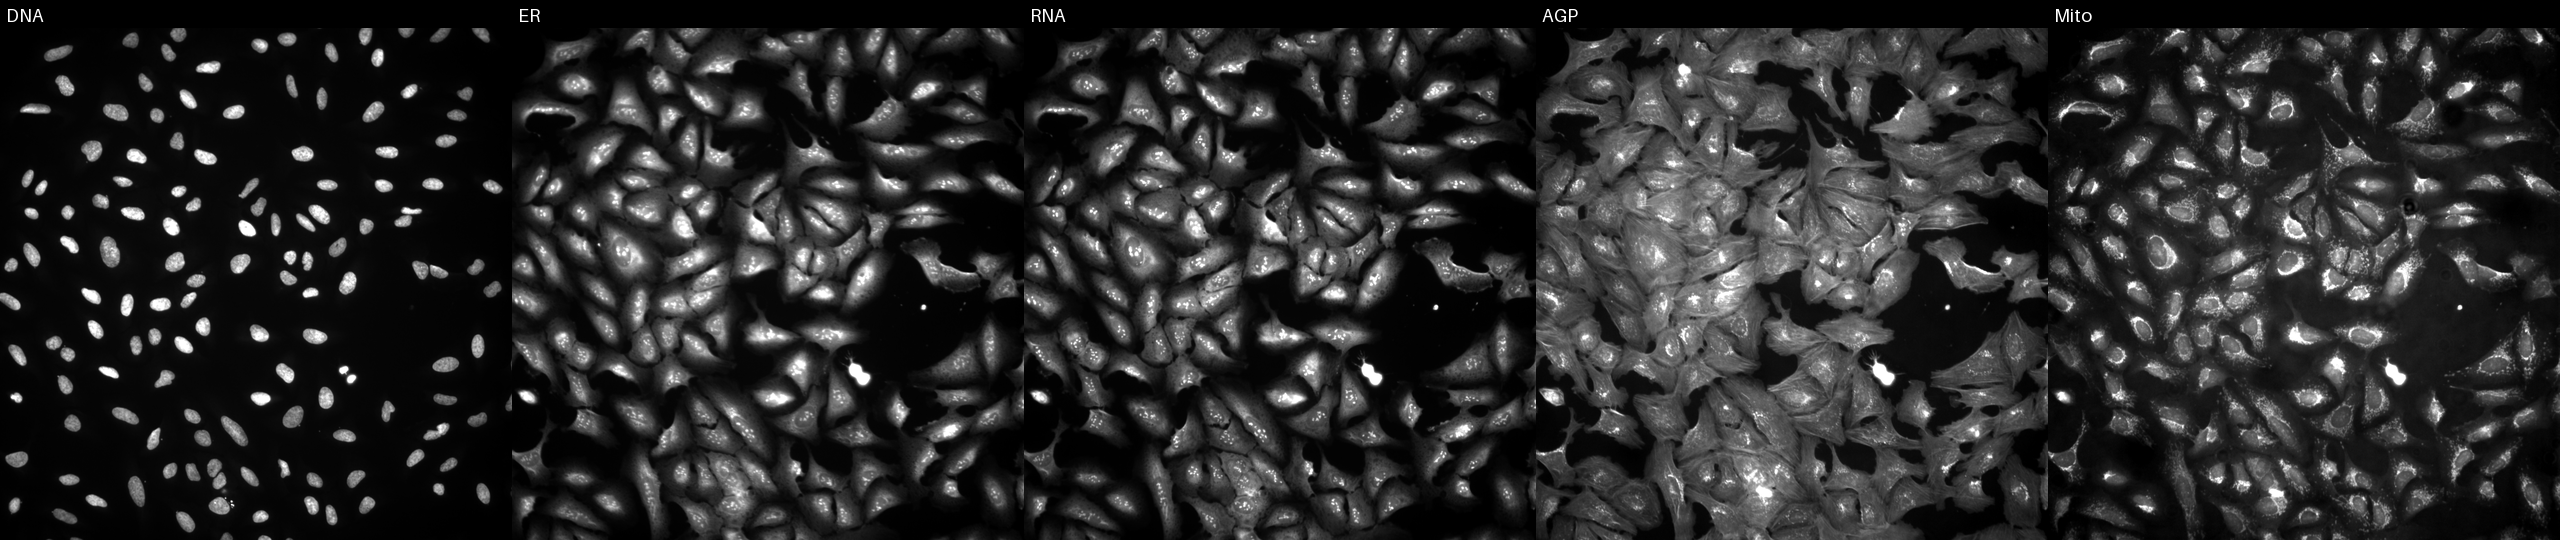
Five-channel Cell Painting image of U2OS cells with TXNDC8 overexpressed (ORF). From left to right: DNA (nuclei); ER (endoplasmic reticulum); RNA (nucleoli and cytoplasmic RNA); AGP (actin cytoskeleton, Golgi, and plasma membrane); Mito (mitochondria). Source 4, plate BR00124784, well J07.